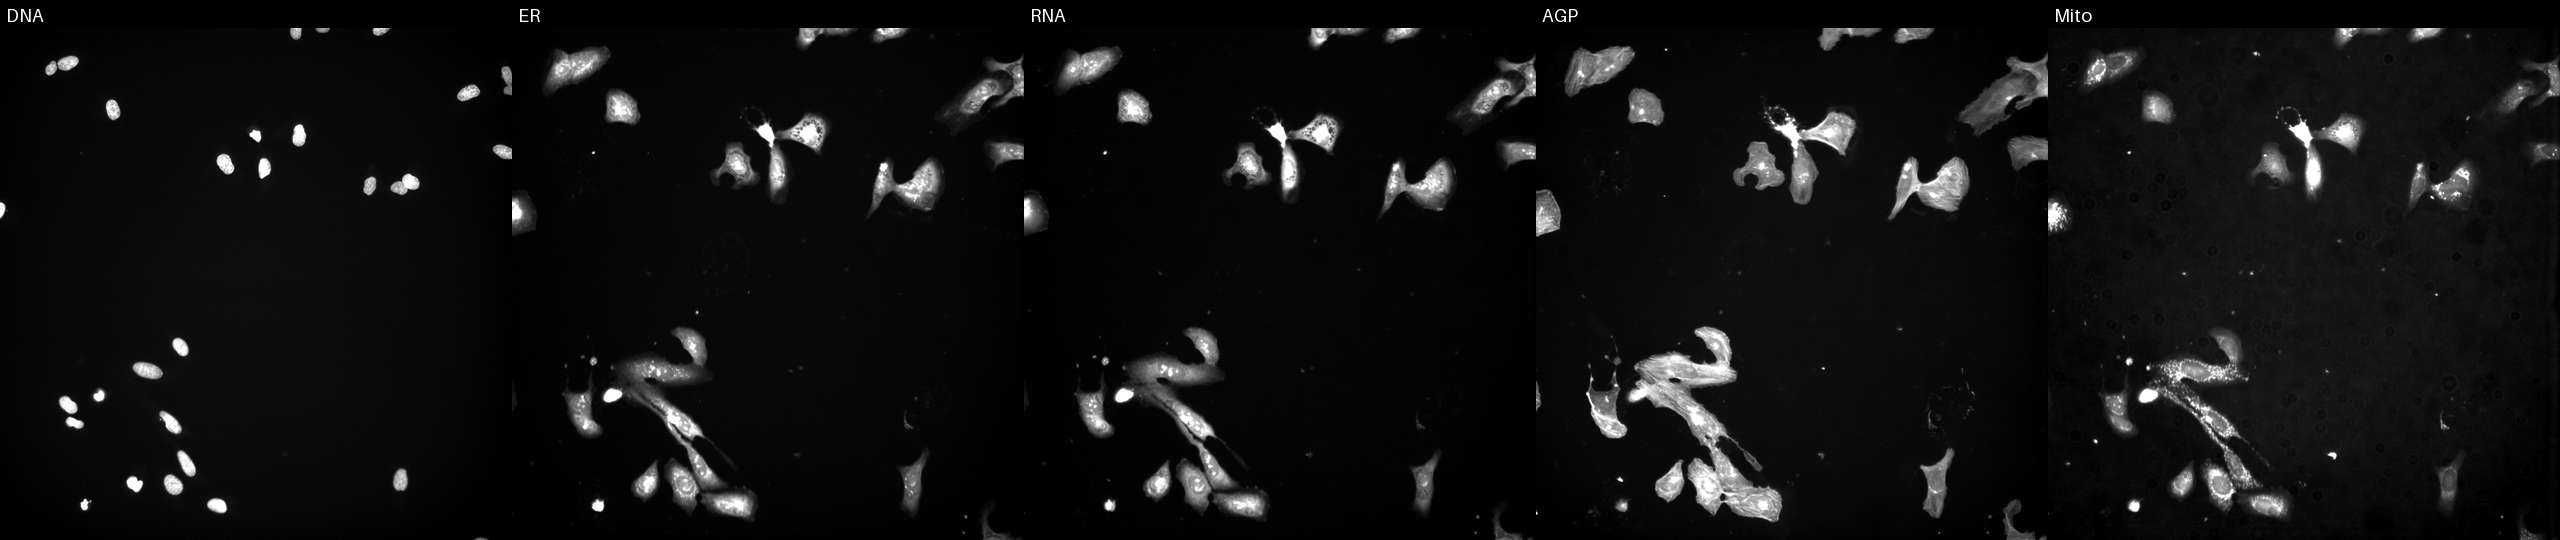
JUMP Cell Painting — TARGET2 plate. U2OS cells exposed to a small-molecule compound. Panels show, left to right, DNA, ER, RNA, AGP, and Mito.